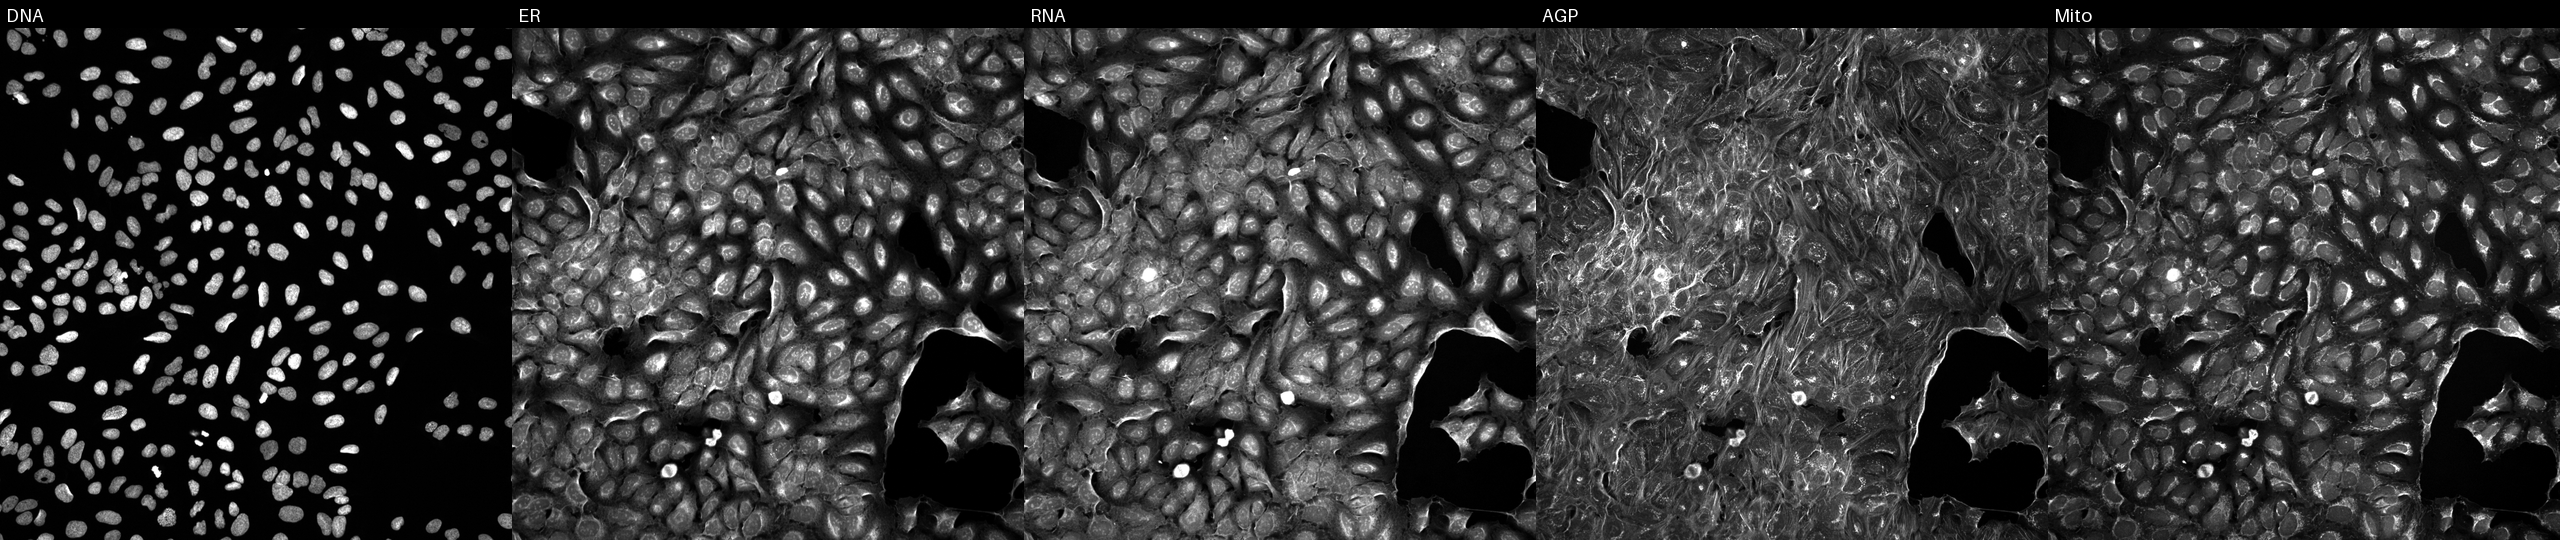
U2OS cells, Cell Painting assay, perturbed with a small-molecule compound (InChIKey RIJLVEAXPNLDTC-UHFFFAOYSA-N) (JUMP id JCP2022_078581). The five panels, left to right, show Hoechst 33342, concanavalin A, SYTO 14, phalloidin and WGA, MitoTracker. Each panel is percentile-stretched 16-bit fluorescence. Source 5, plate ACPJUM012, well N12.